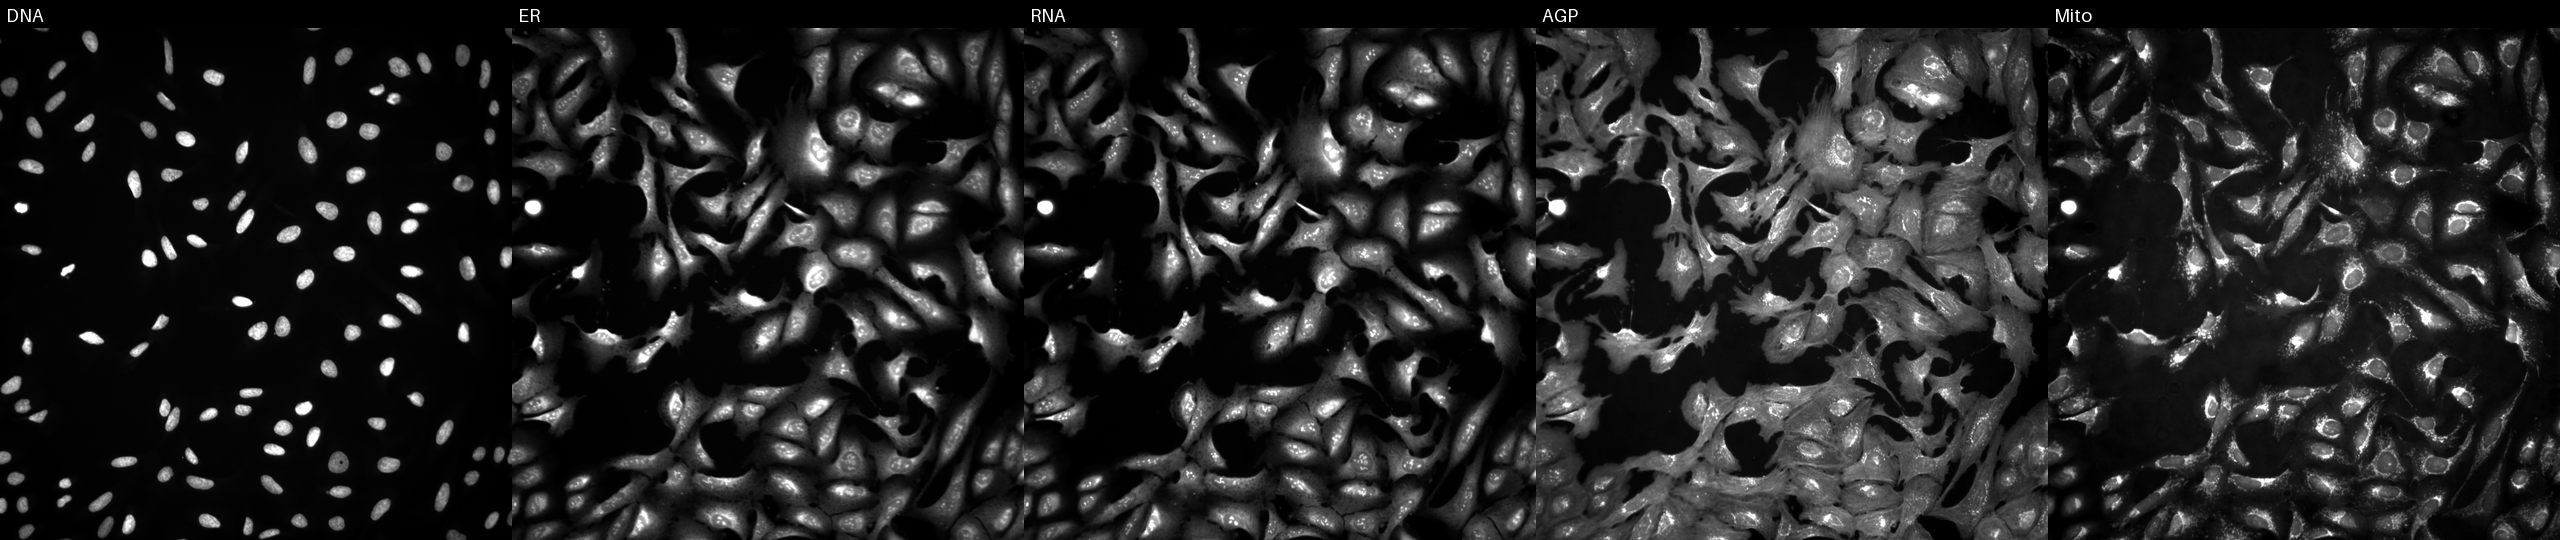
JUMP Cell Painting — ORF plate. U2OS cells with MST1R overexpressed (ORF) (JUMP id JCP2022_913730). Panels show, left to right, Hoechst 33342, concanavalin A, SYTO 14, phalloidin and WGA, MitoTracker.